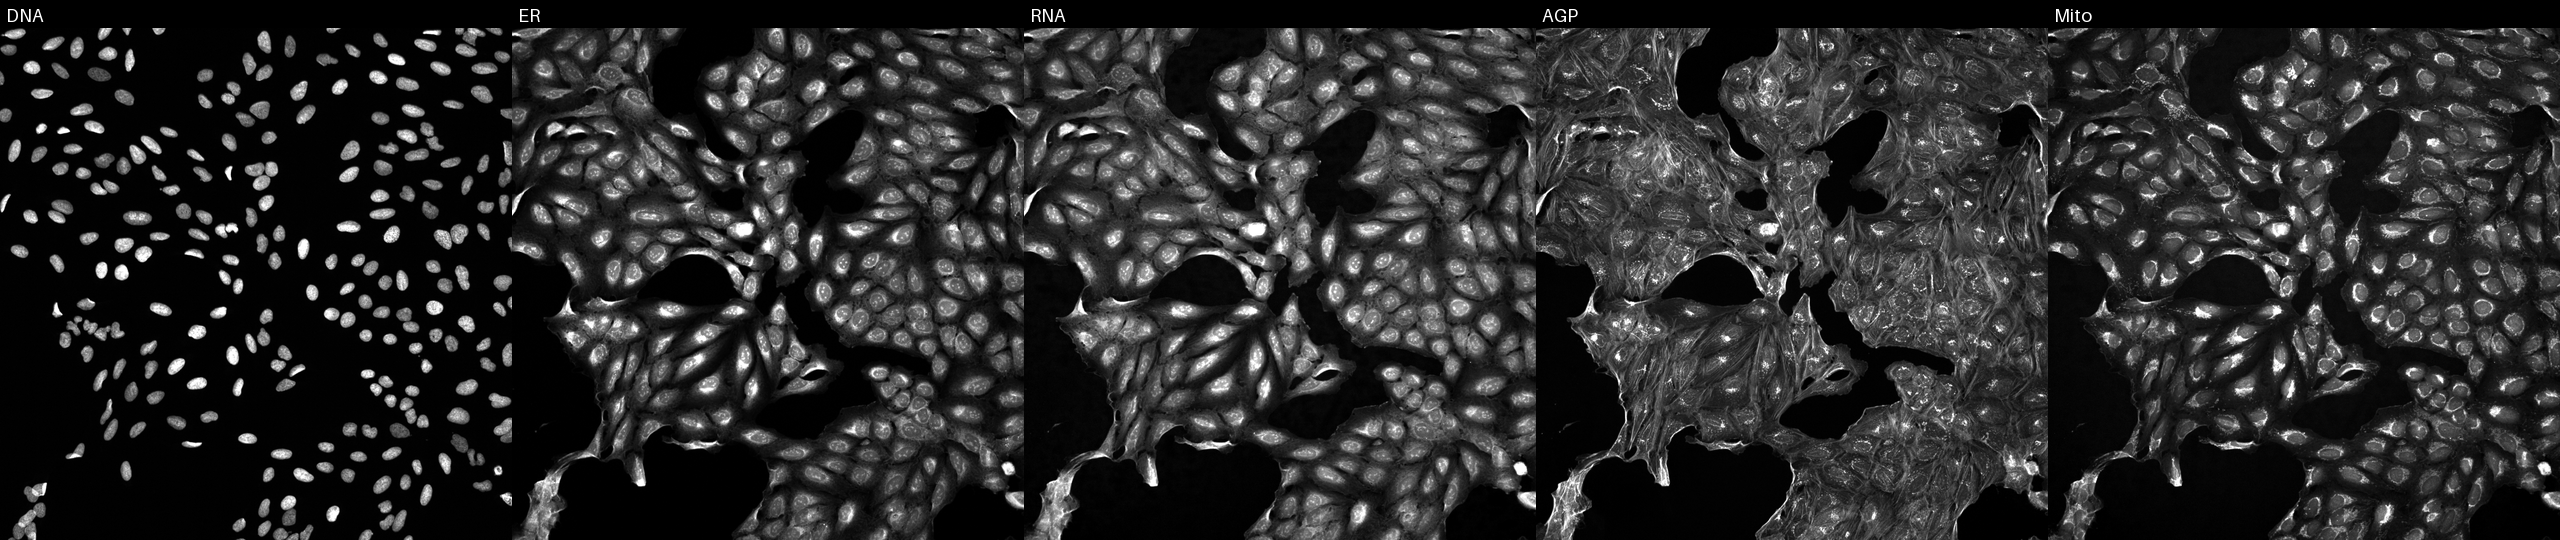
U2OS cells, Cell Painting assay, exposed to DMSO alone as a negative control. From left to right: DNA, ER, RNA, AGP, and Mito. Each panel is percentile-stretched 16-bit fluorescence.